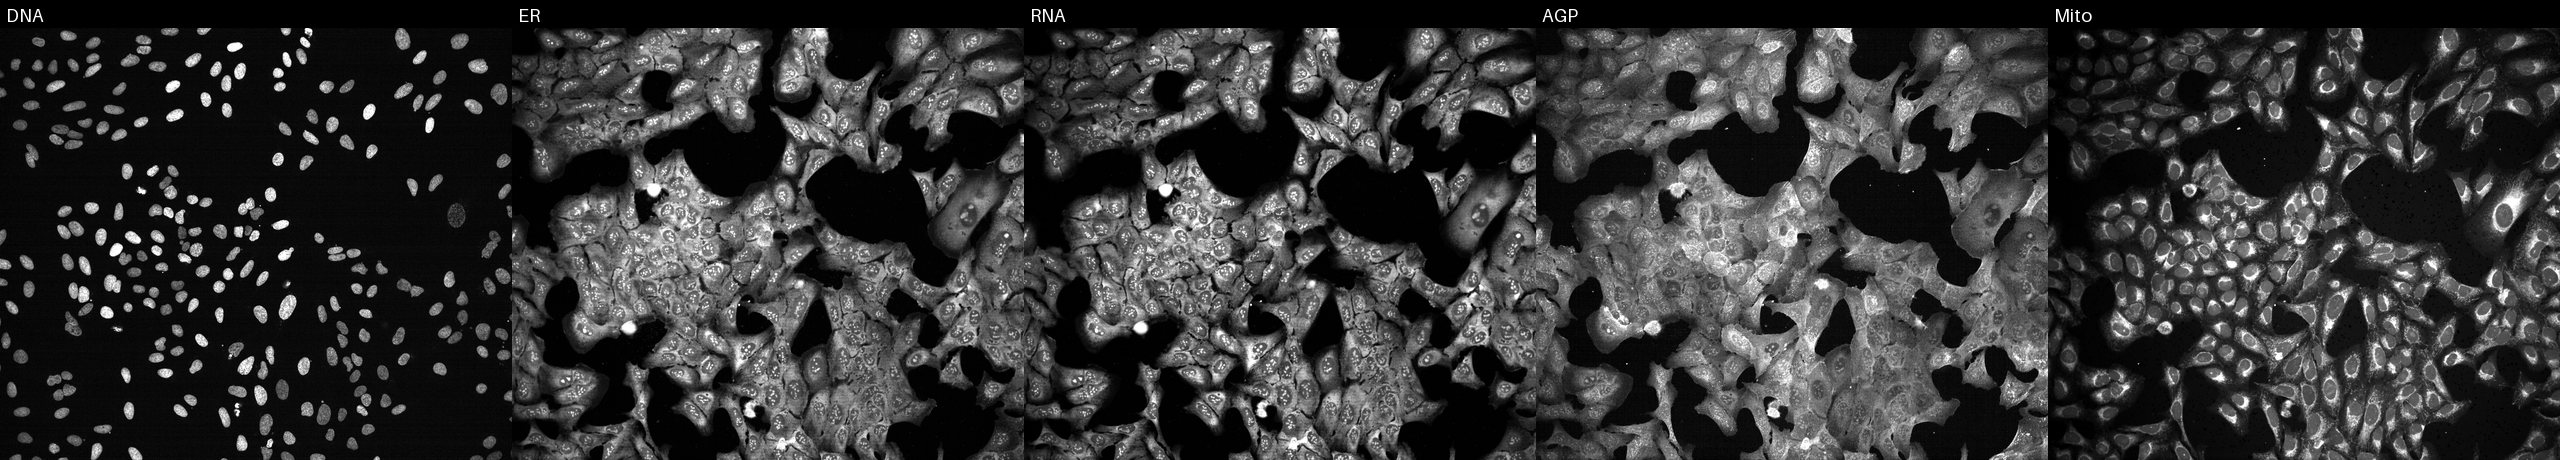
Panels show, left to right, DNA (nuclei); ER (endoplasmic reticulum); RNA (nucleoli and cytoplasmic RNA); AGP (actin cytoskeleton, Golgi, and plasma membrane); Mito (mitochondria). U2OS osteosarcoma cells with AMY2A knocked out by CRISPR (JUMP id JCP2022_800445). Cell Painting assay, JUMP-CP dataset.